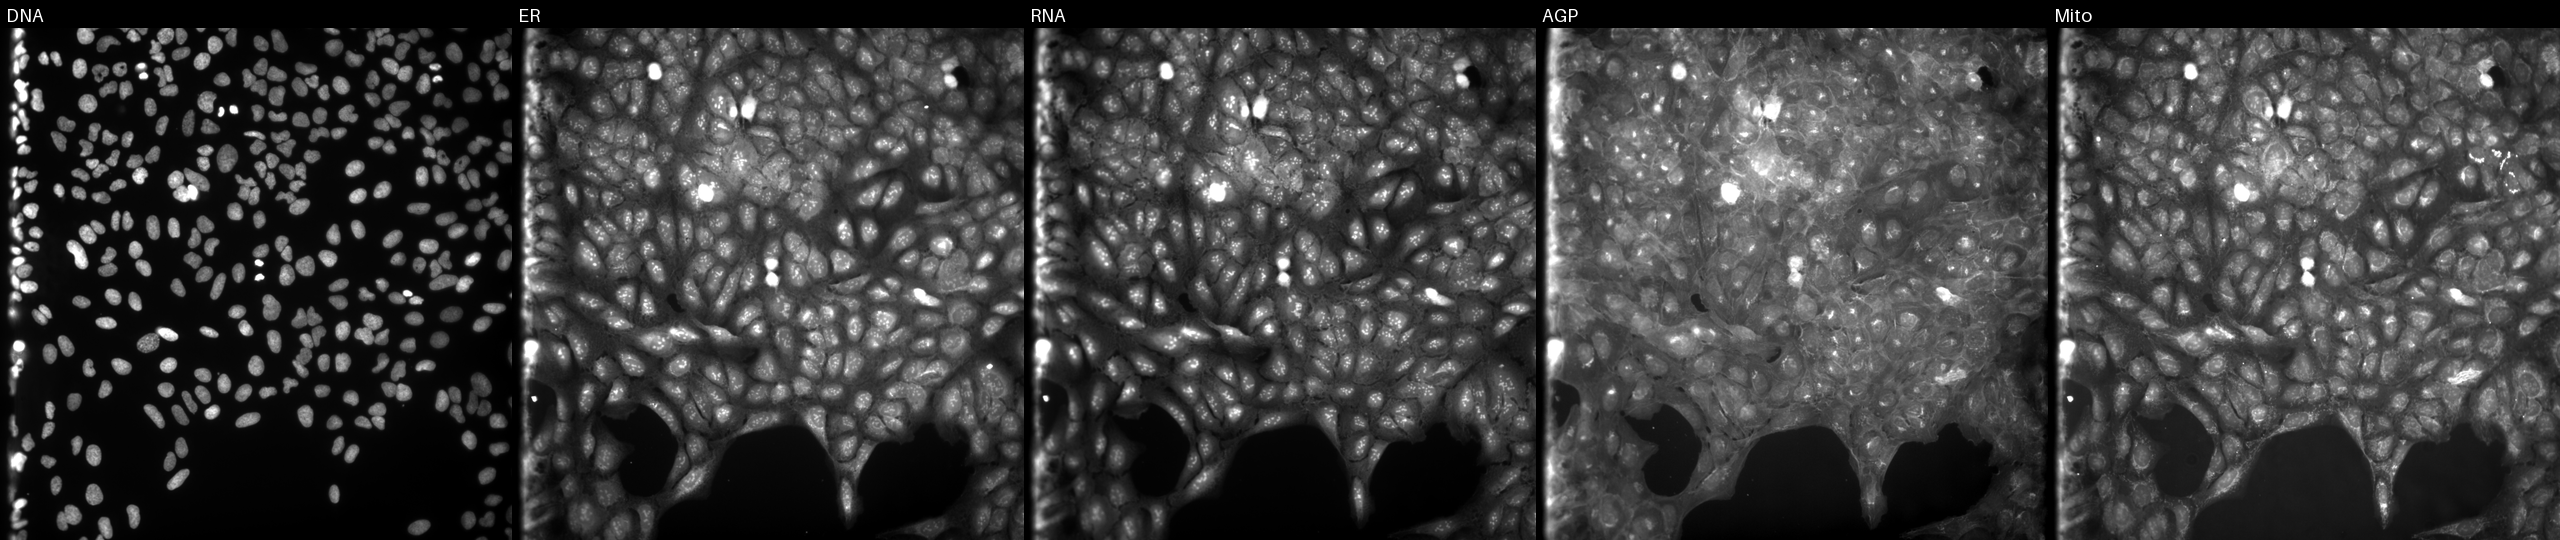
From left to right: DNA, ER, RNA, AGP, and Mito. U2OS osteosarcoma cells perturbed with a small-molecule compound (InChIKey FBJRREFDCCSERP-UHFFFAOYSA-N). Cell Painting assay, JUMP-CP dataset.